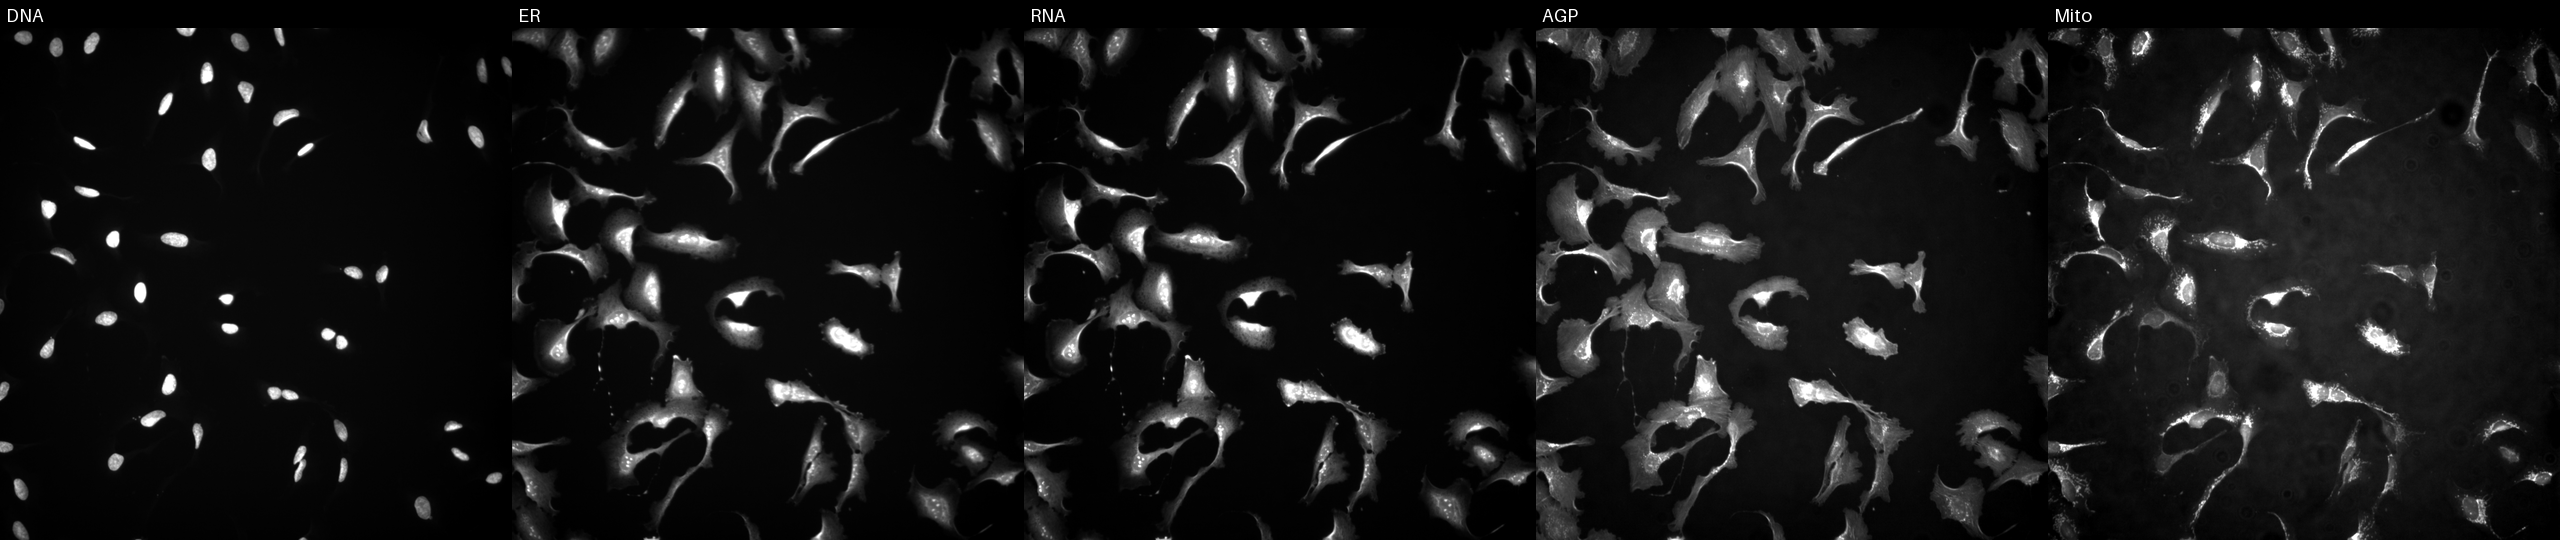
JUMP Cell Painting — ORF plate. U2OS cells overexpressing ESR1 via ORF transduction. From left to right: Hoechst 33342, concanavalin A, SYTO 14, phalloidin and WGA, MitoTracker.